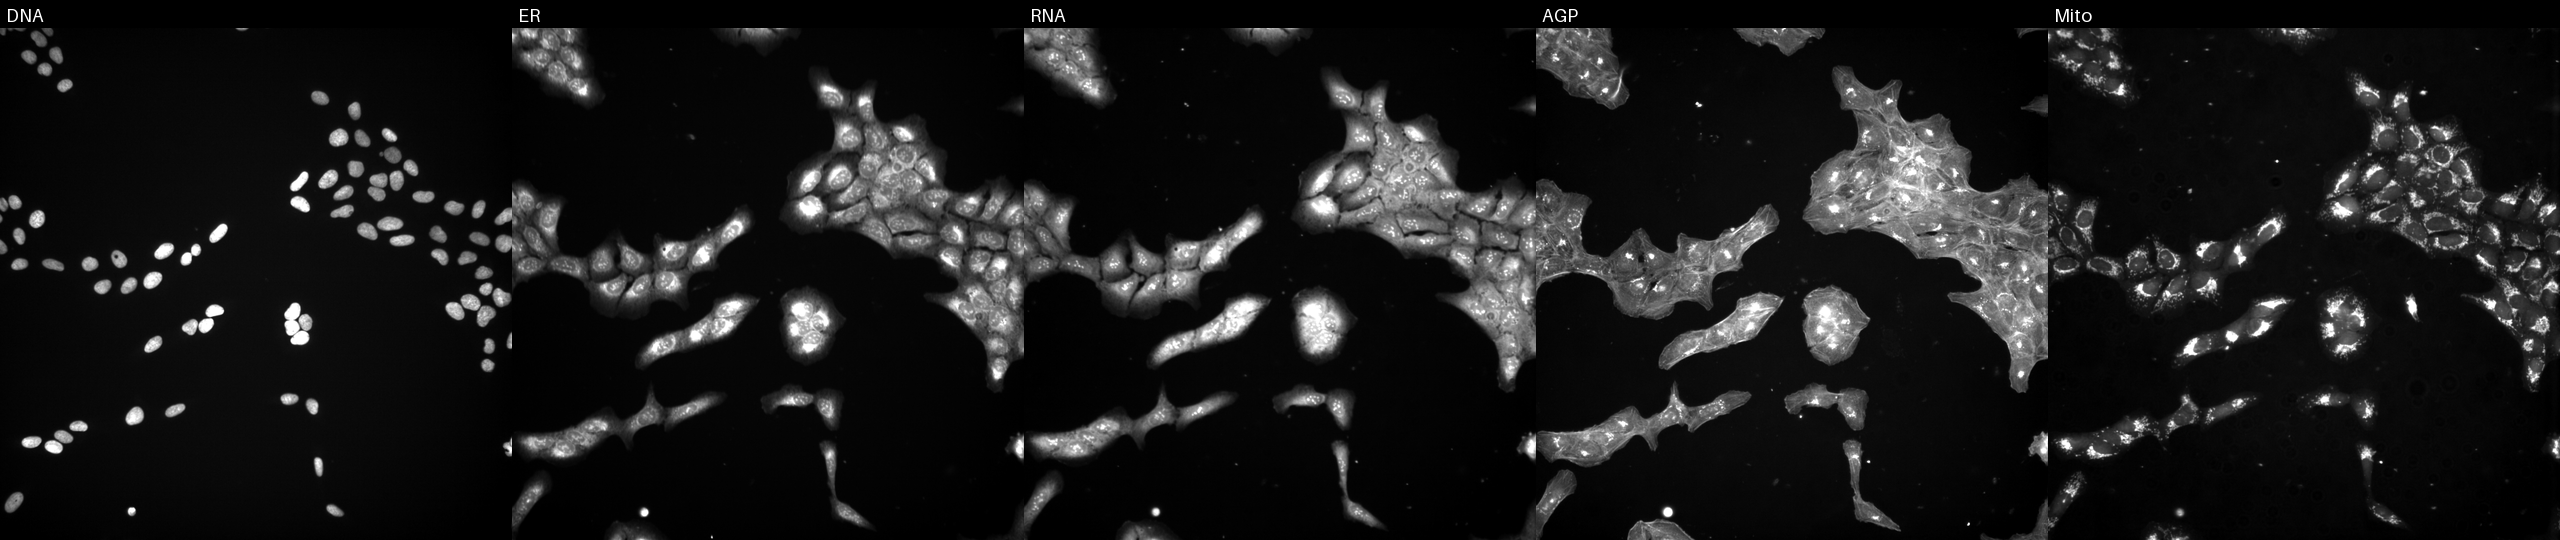
This image strip shows the five Cell Painting channels for a single field of U2OS cells exposed to a small-molecule compound (InChIKey ZSRQHOONOZMUKX-UHFFFAOYSA-N) (JUMP id JCP2022_115440). From left to right: Hoechst 33342, concanavalin A, SYTO 14, phalloidin and WGA, MitoTracker.